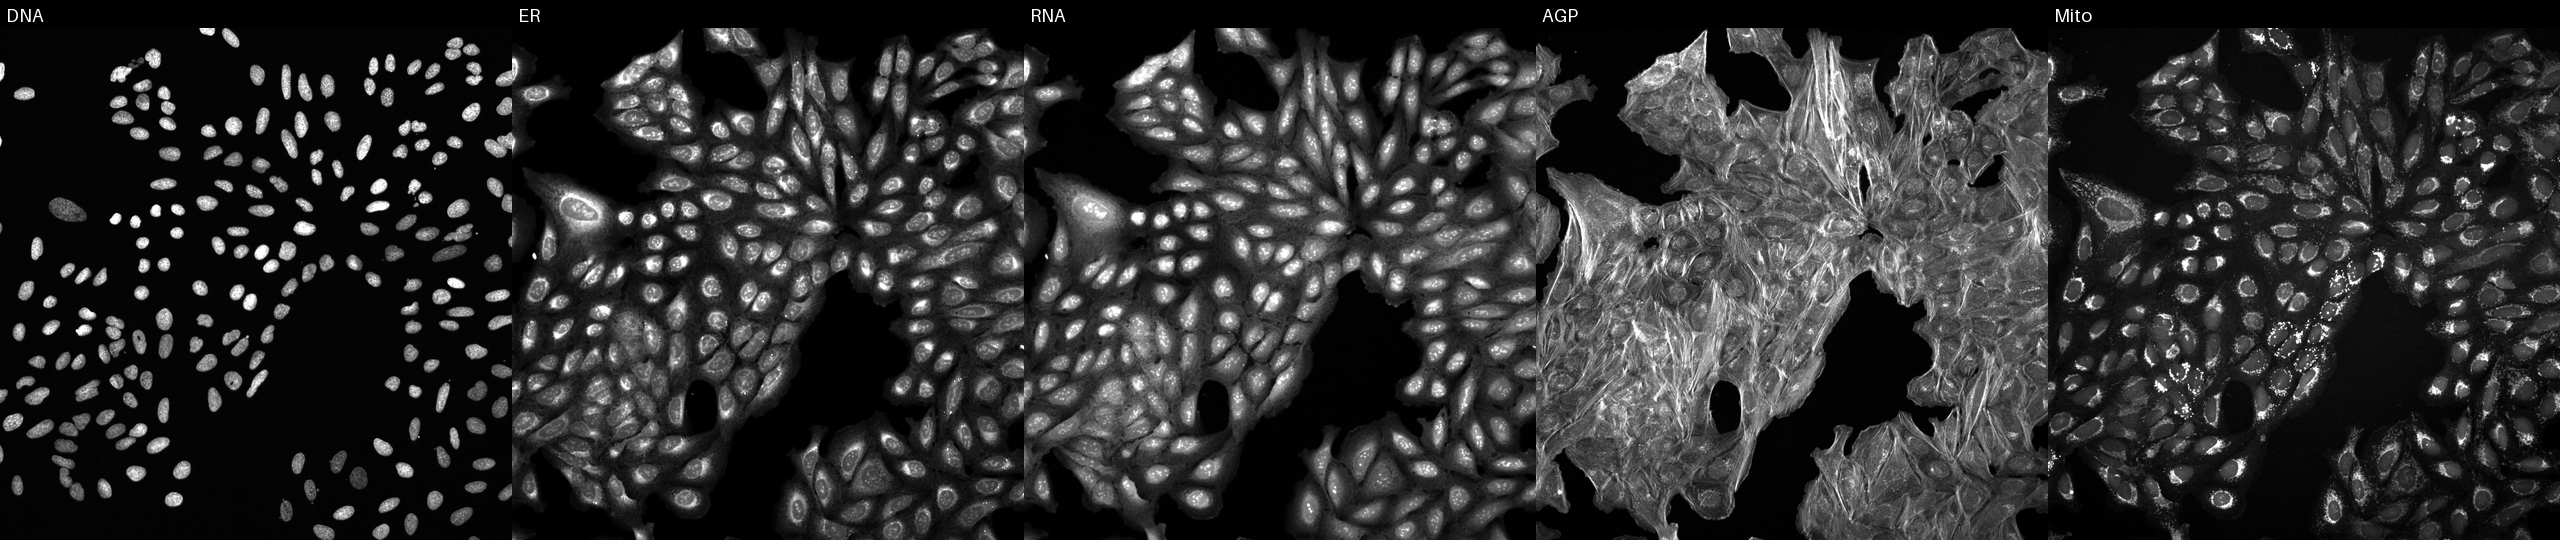
High-content fluorescence microscopy (Cell Painting). Cell line: U2OS. Perturbation: exposed to a small-molecule compound (InChIKey LCFRVKRSUMWNGQ-UHFFFAOYSA-N) (JUMP id JCP2022_048510). Panels show, left to right, DNA (nuclei); ER (endoplasmic reticulum); RNA (nucleoli and cytoplasmic RNA); AGP (actin cytoskeleton, Golgi, and plasma membrane); Mito (mitochondria). Source 6, plate 110000293082, well B18.